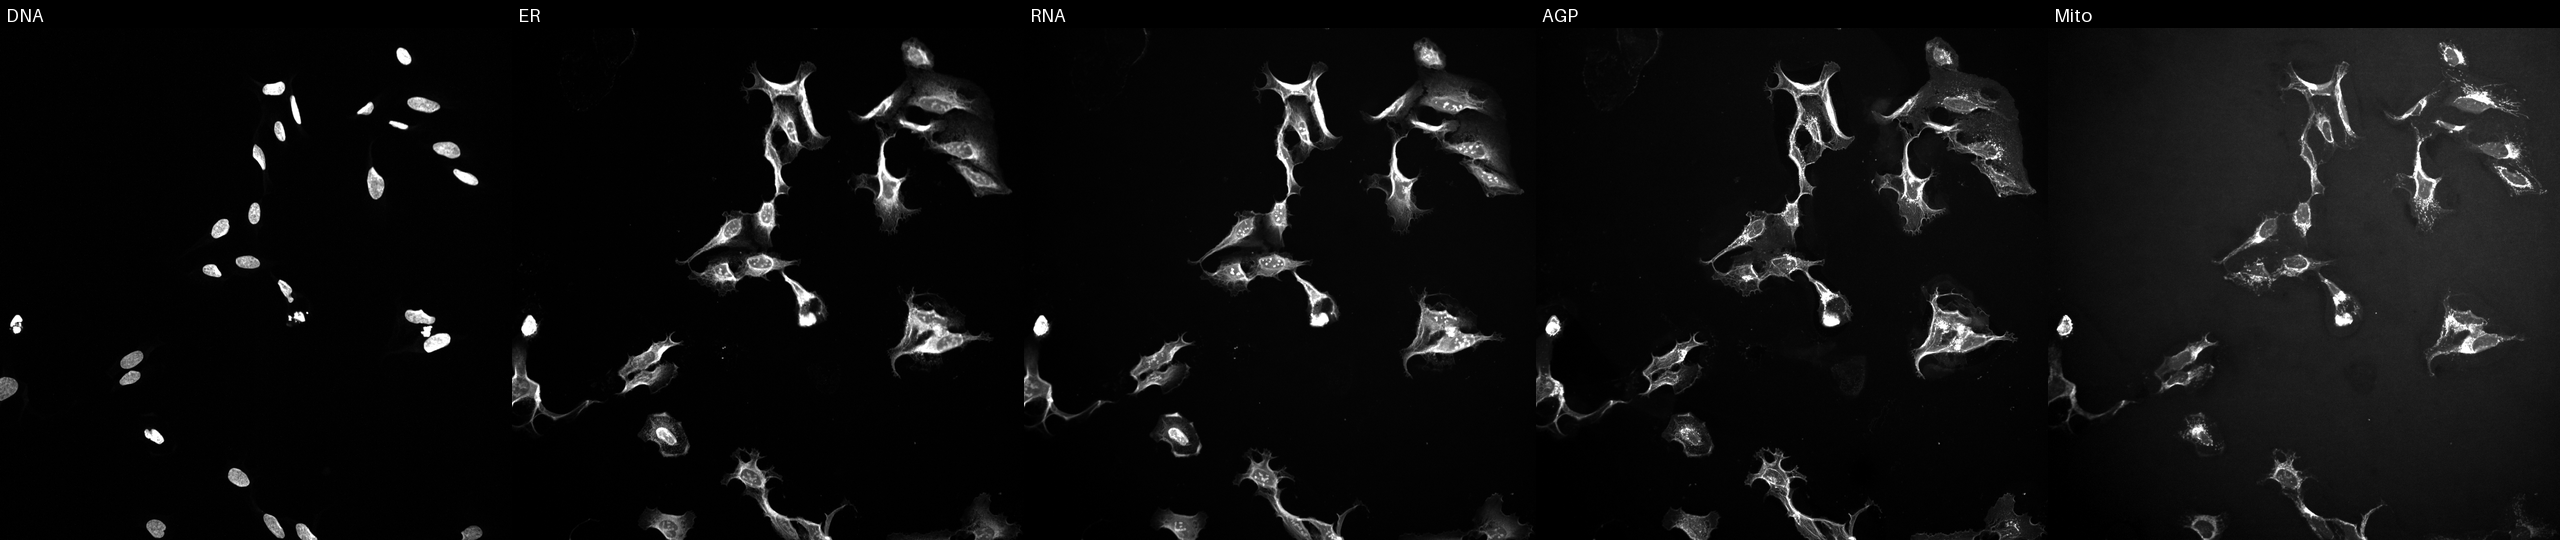
This image strip shows the five Cell Painting channels for a single field of U2OS cells perturbed with a small-molecule compound (InChIKey HUXYBQXJVXOMKX-UHFFFAOYSA-N) [SMILES: CC(C)CC(=O)N=c1[nH][nH]c2c1CN(C(=O)C1CCN(C)CC1)C2(C)C]. From left to right: Hoechst 33342, concanavalin A, SYTO 14, phalloidin and WGA, MitoTracker. Source 10, plate Dest210803-153958, well D16.